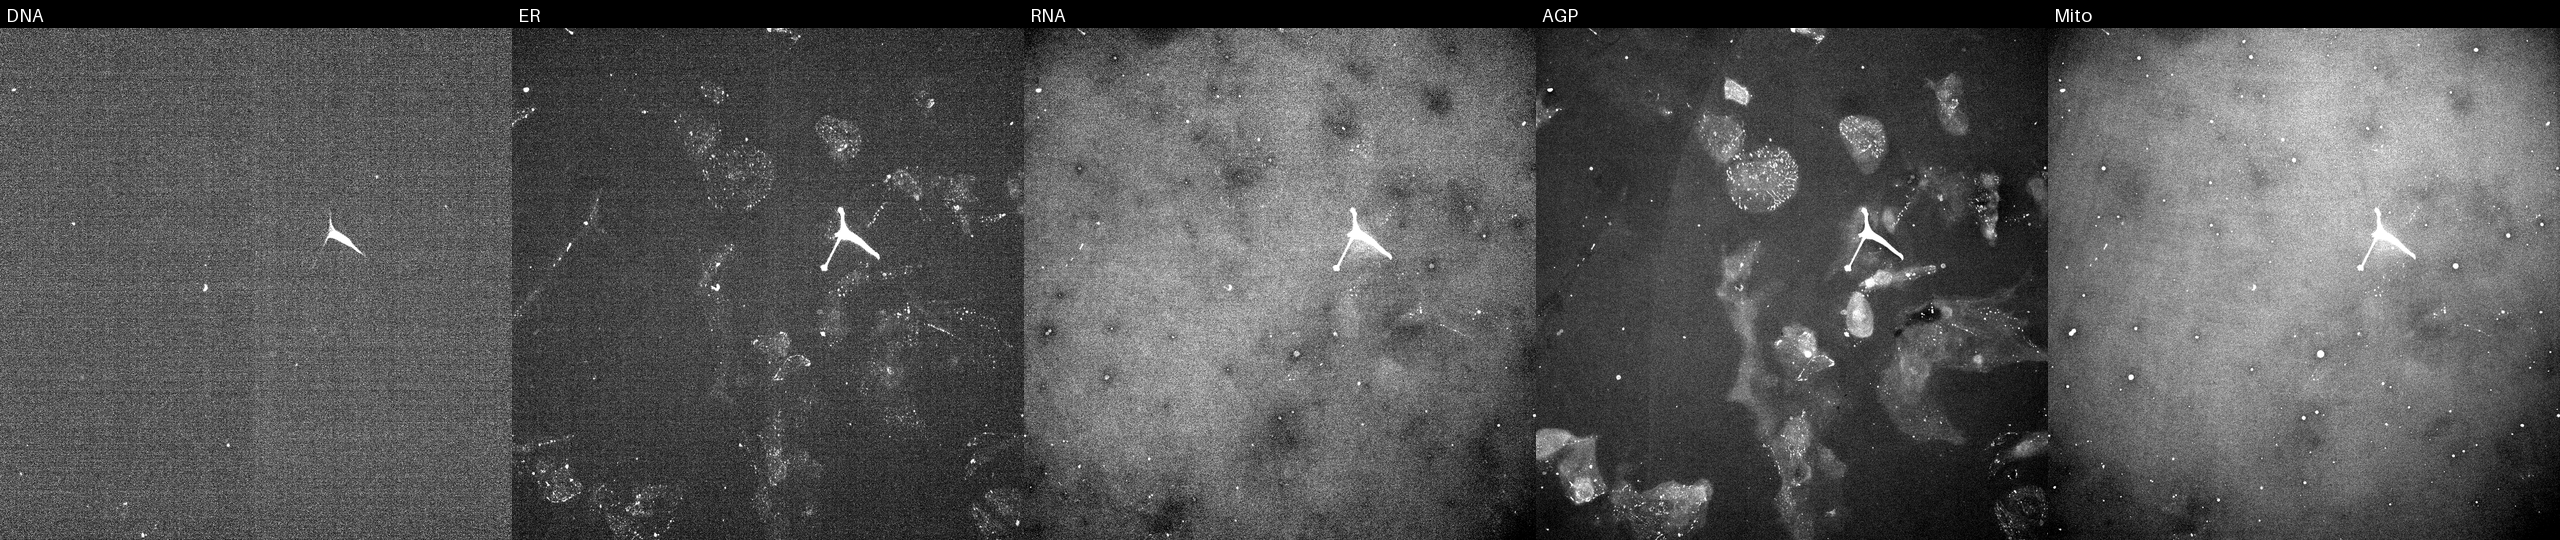
Five-channel Cell Painting image of U2OS cells exposed to a small-molecule compound (InChIKey SOOPLNPQGWJZHY-UHFFFAOYSA-N) (JUMP id JCP2022_084606). The five panels, left to right, show DNA, ER, RNA, AGP, and Mito. Source 5, plate ACPJUM032, well L06.